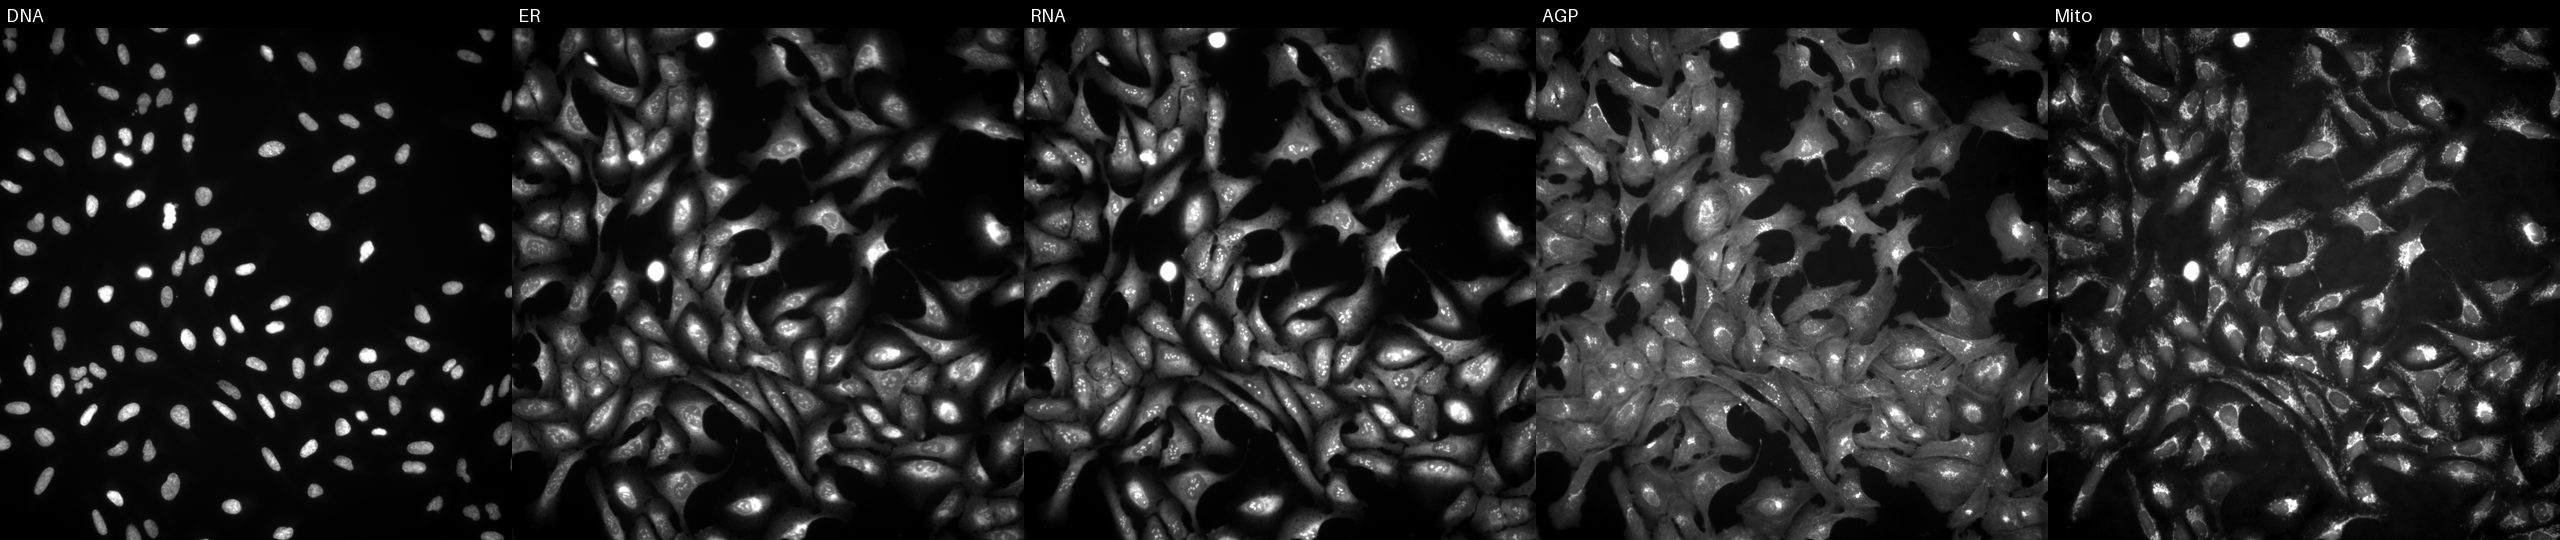
This image strip shows the five Cell Painting channels for a single field of U2OS cells overexpressing XLOC_008462 via ORF transduction. From left to right: DNA, ER, RNA, AGP, and Mito.